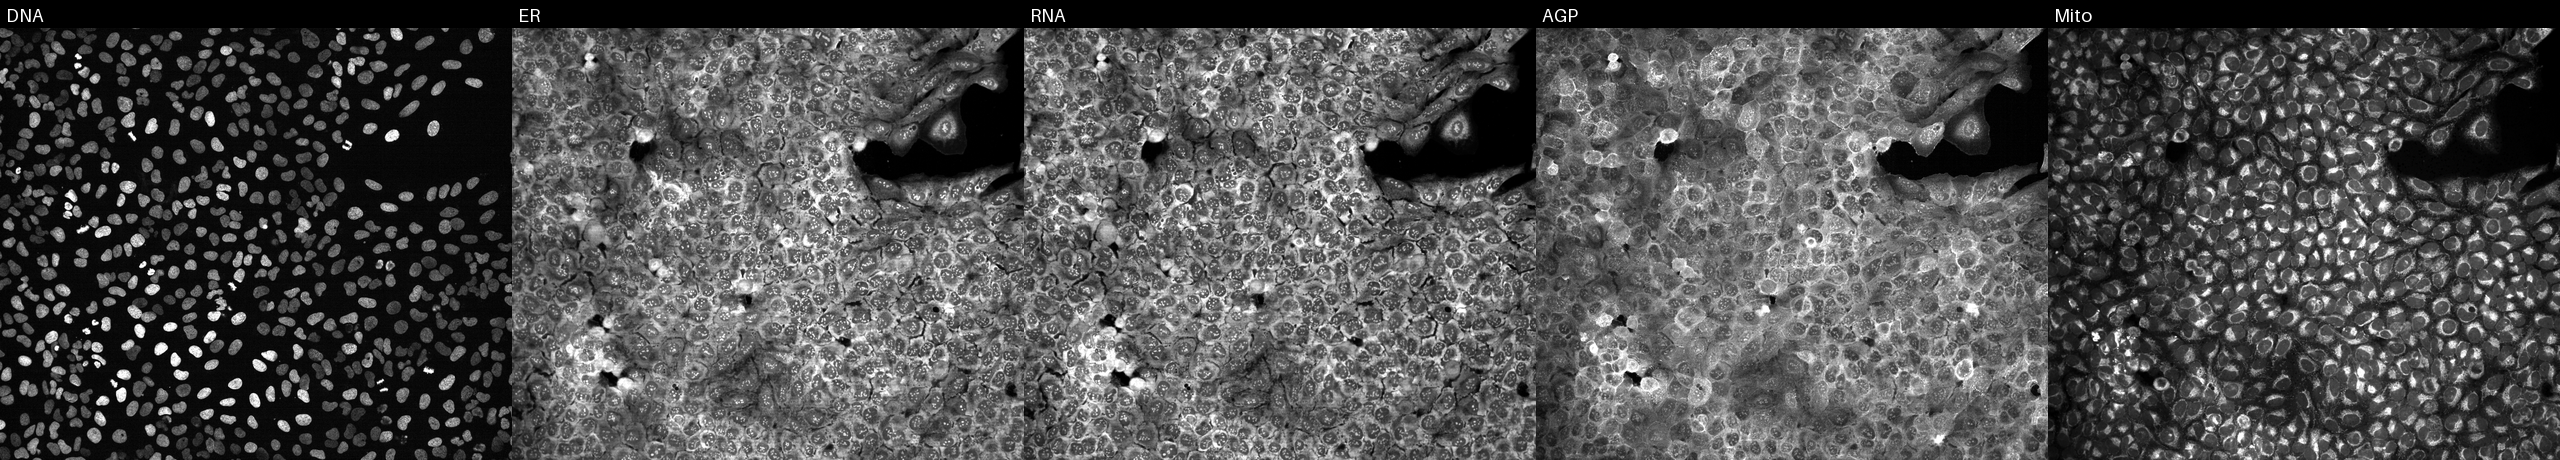
Panels show, left to right, DNA, ER, RNA, AGP, and Mito. U2OS osteosarcoma cells with SC5D knocked out by CRISPR (JUMP id JCP2022_806189). Cell Painting assay, JUMP-CP dataset.